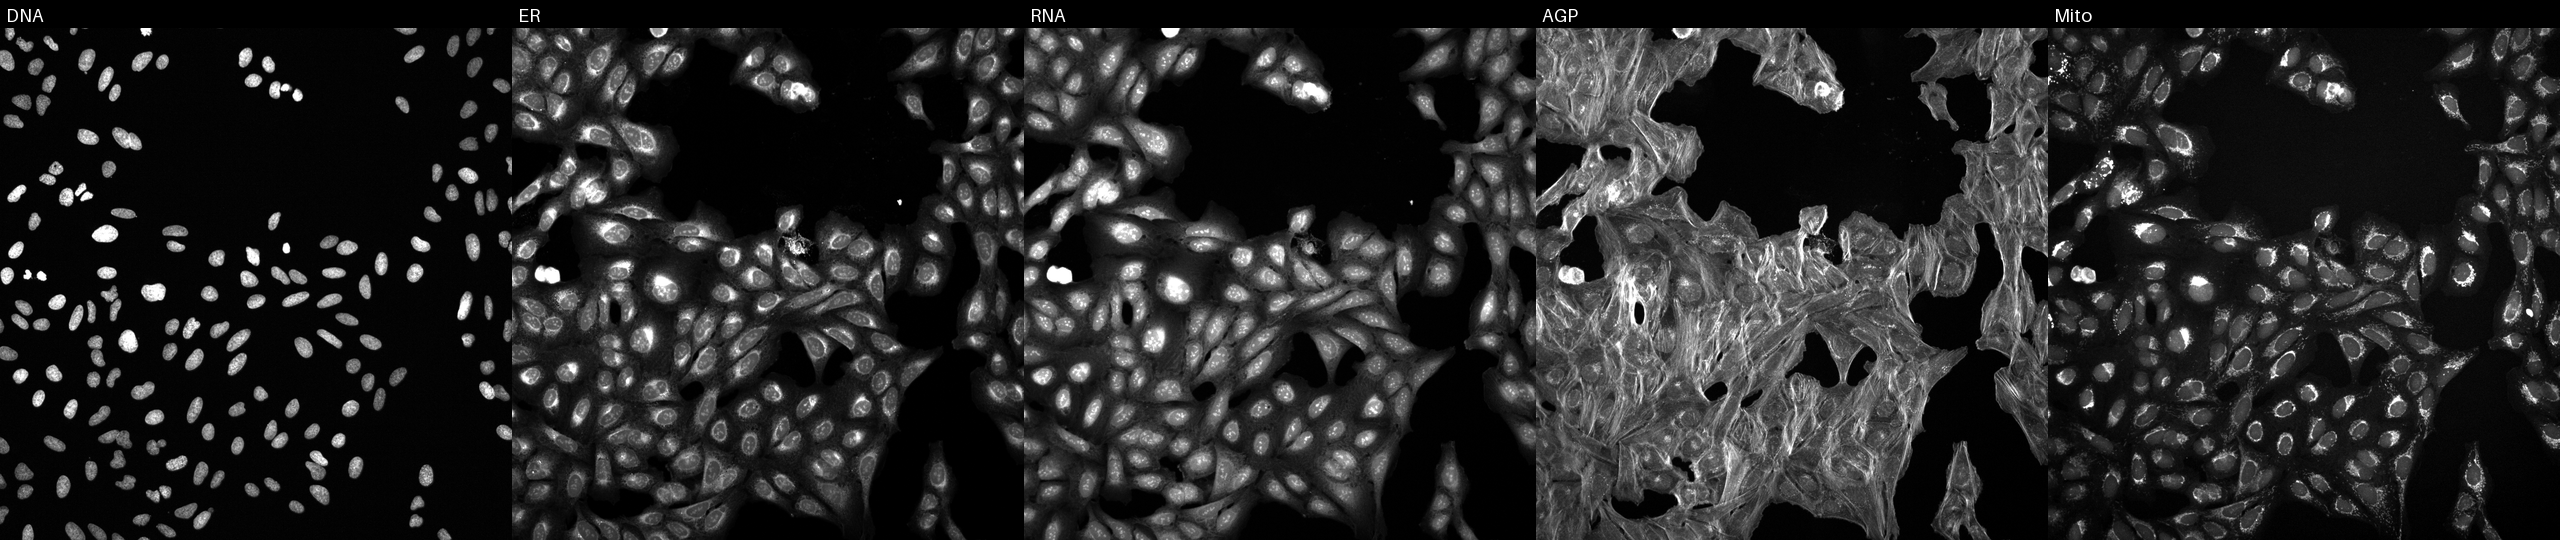
U2OS cells, Cell Painting assay, perturbed with a small-molecule compound (InChIKey IFIUFCJFLGCQPH-UHFFFAOYSA-N) [SMILES: Cc1ccc([N+](=O)[O-])cc1S(=O)(=O)N(C)C] (JUMP id JCP2022_034709). Channels (left→right): Hoechst 33342, concanavalin A, SYTO 14, phalloidin and WGA, MitoTracker. Each panel is percentile-stretched 16-bit fluorescence.